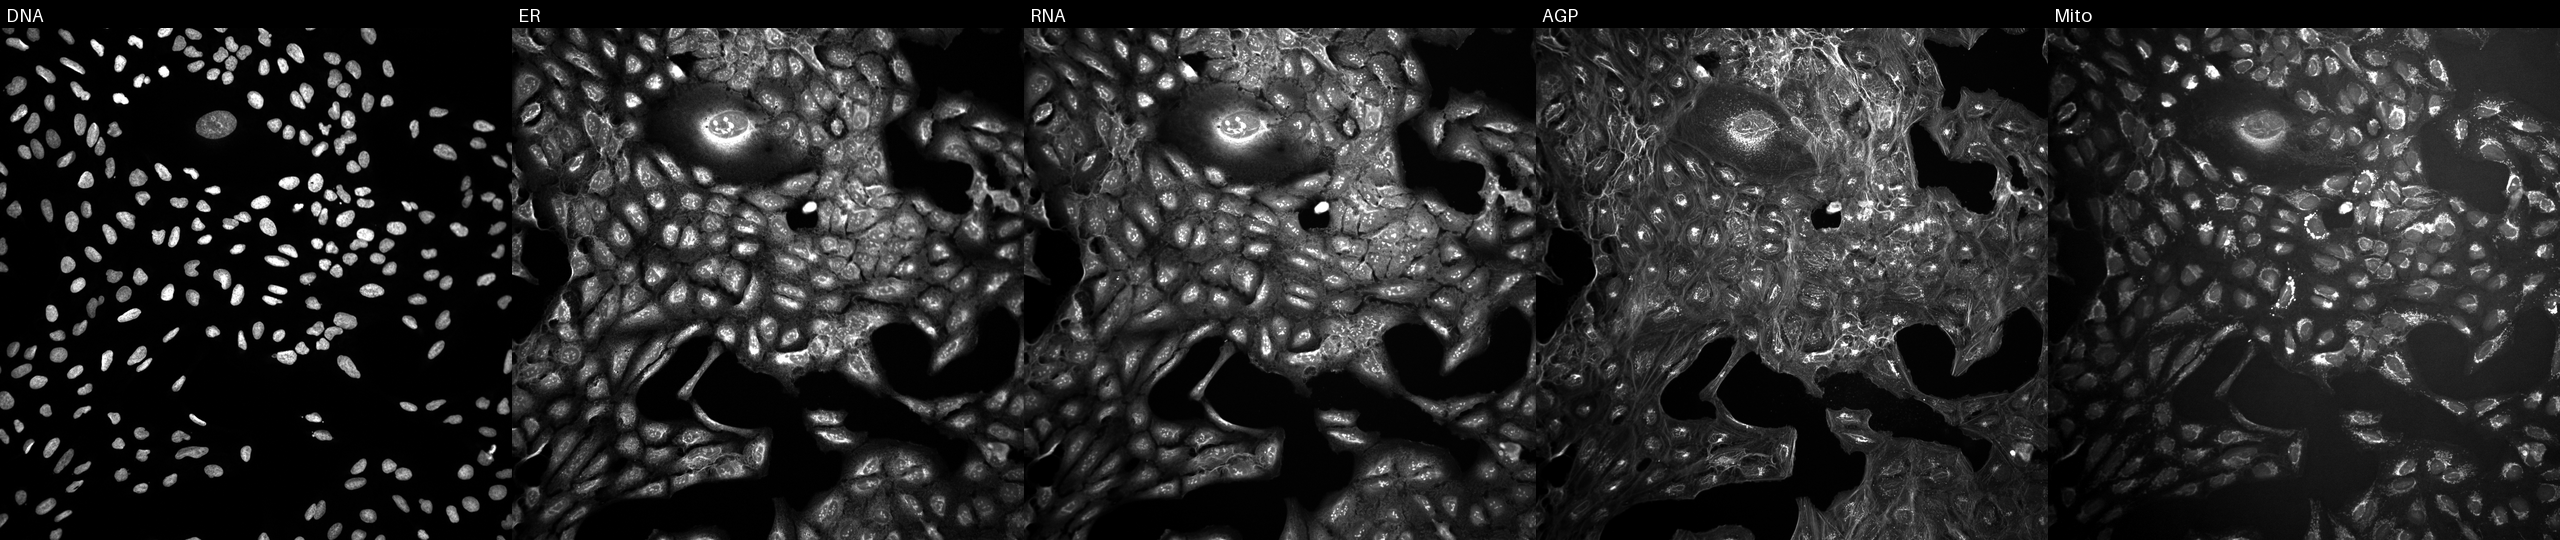
JUMP Cell Painting — COMPOUND plate. U2OS cells in an empty control well (no perturbation) (JUMP id JCP2022_999999). Channels (left→right): DNA, ER, RNA, AGP, and Mito.